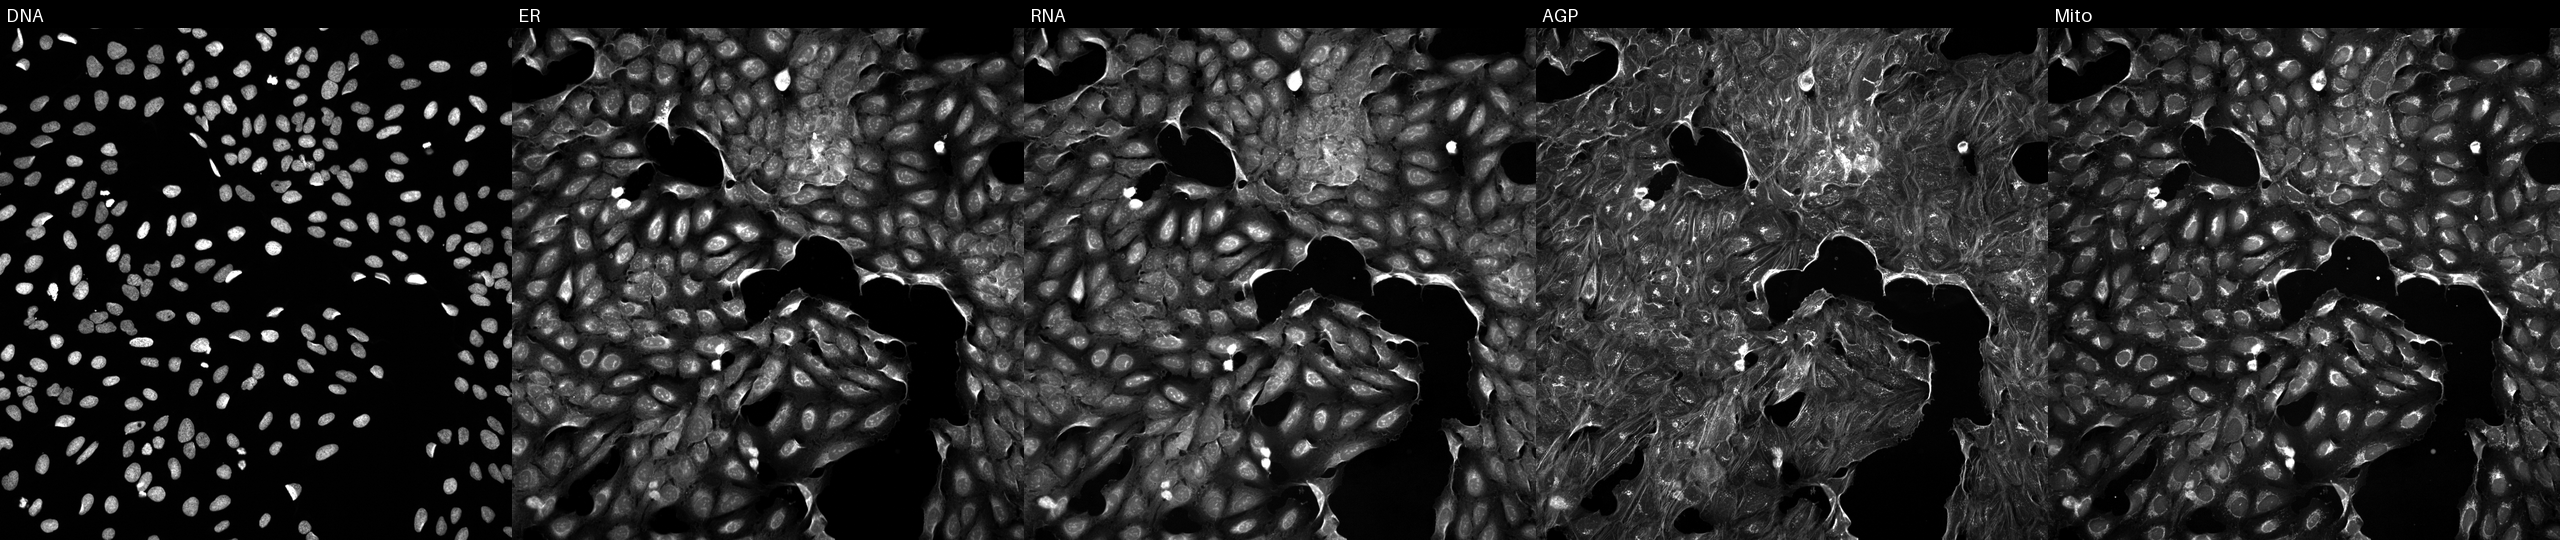
Channels (left→right): DNA, ER, RNA, AGP, and Mito. U2OS osteosarcoma cells perturbed with a small-molecule compound (JUMP id JCP2022_022191). Cell Painting assay, JUMP-CP dataset. Source 5, plate ACPJUM051, well O04.